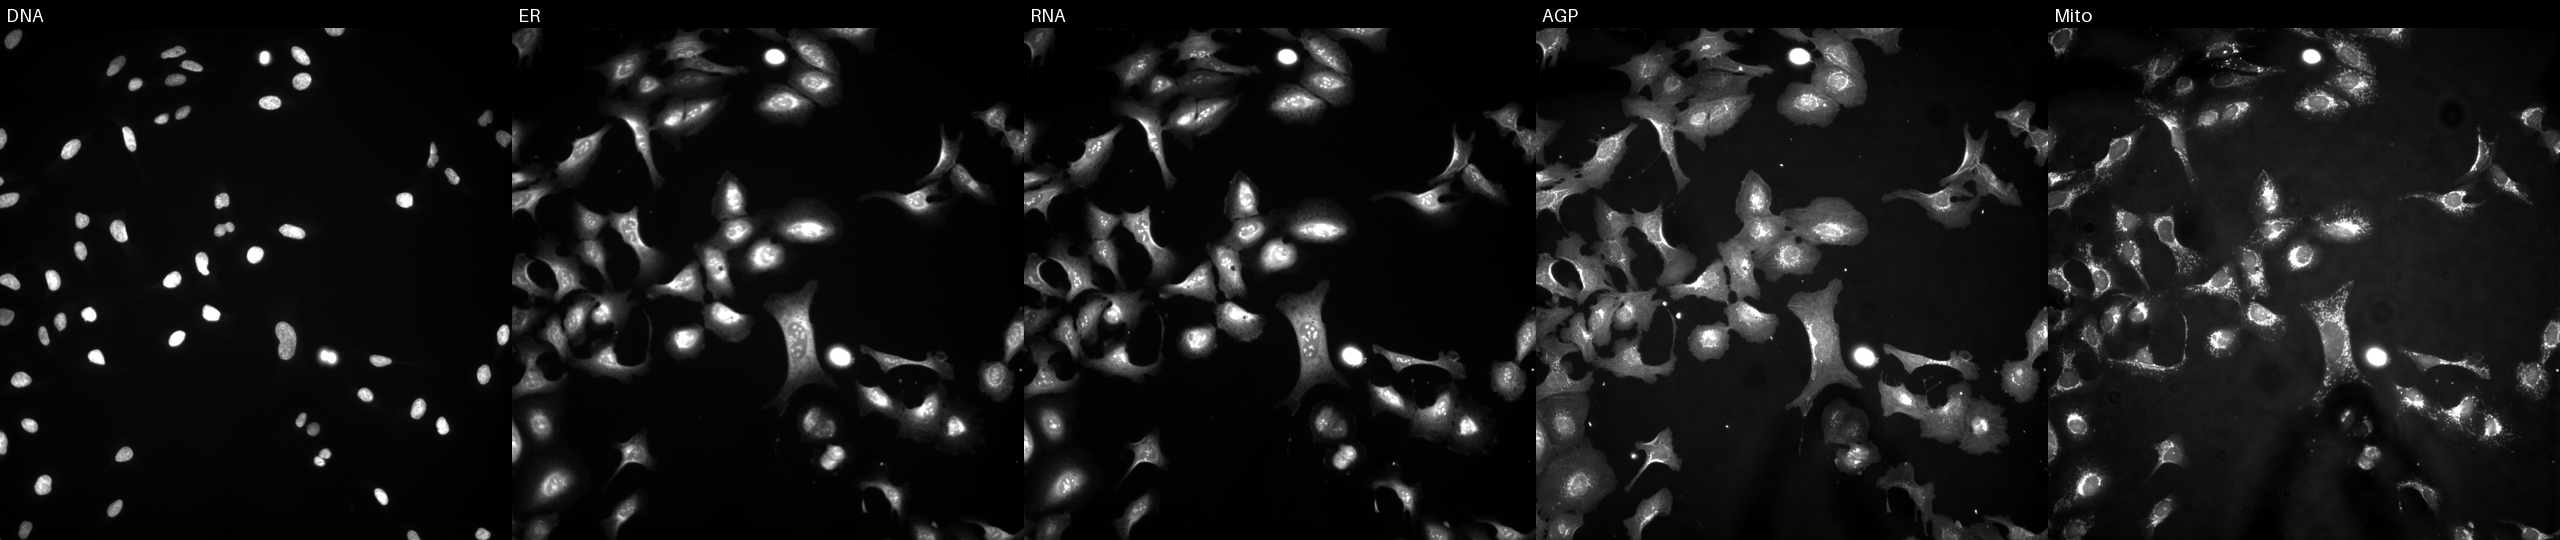
U2OS cells, Cell Painting assay, with RAP1GDS1 overexpressed (ORF) (JUMP id JCP2022_914555). The five panels, left to right, show DNA (nuclei); ER (endoplasmic reticulum); RNA (nucleoli and cytoplasmic RNA); AGP (actin cytoskeleton, Golgi, and plasma membrane); Mito (mitochondria). Each panel is percentile-stretched 16-bit fluorescence. Source 4, plate BR00121543, well I02.